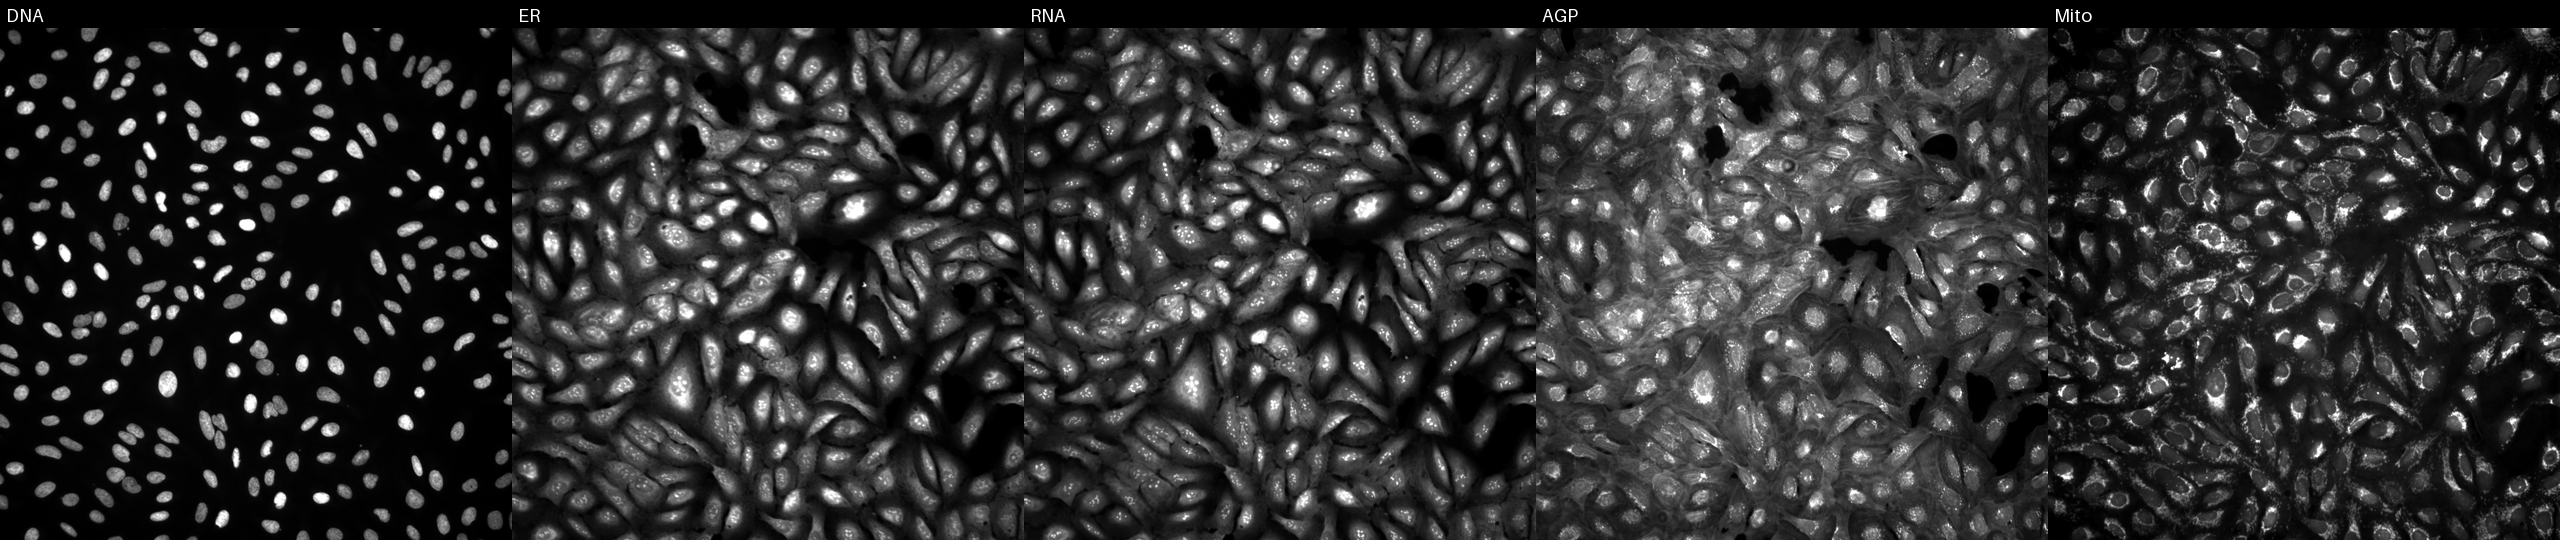
U2OS cells, Cell Painting assay, in an empty control well (no perturbation). The five panels, left to right, show DNA, ER, RNA, AGP, and Mito. Each panel is percentile-stretched 16-bit fluorescence.